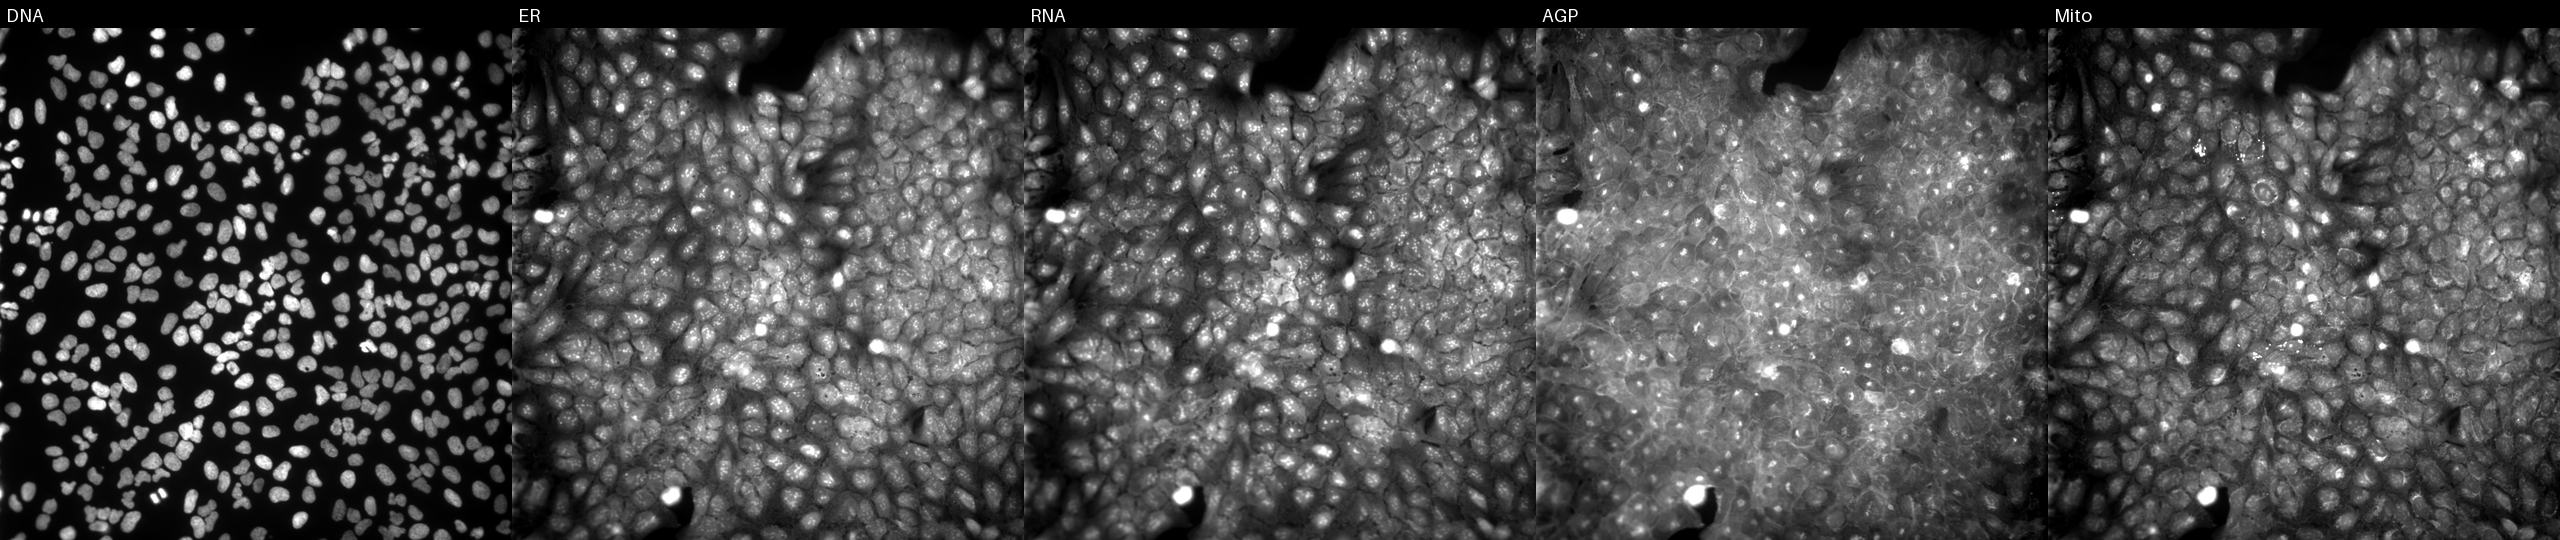
JUMP Cell Painting — COMPOUND plate. U2OS cells perturbed with a small-molecule compound (InChIKey BNAKPPPZDCTKKW-UHFFFAOYSA-N) [SMILES: CCCN(c1ccc(C(=O)OC)cc1)S(=O)(=O)c1ccccc1] (JUMP id JCP2022_007376). Panels show, left to right, DNA, ER, RNA, AGP, and Mito. Source 9, plate GR00003382, well AB11.